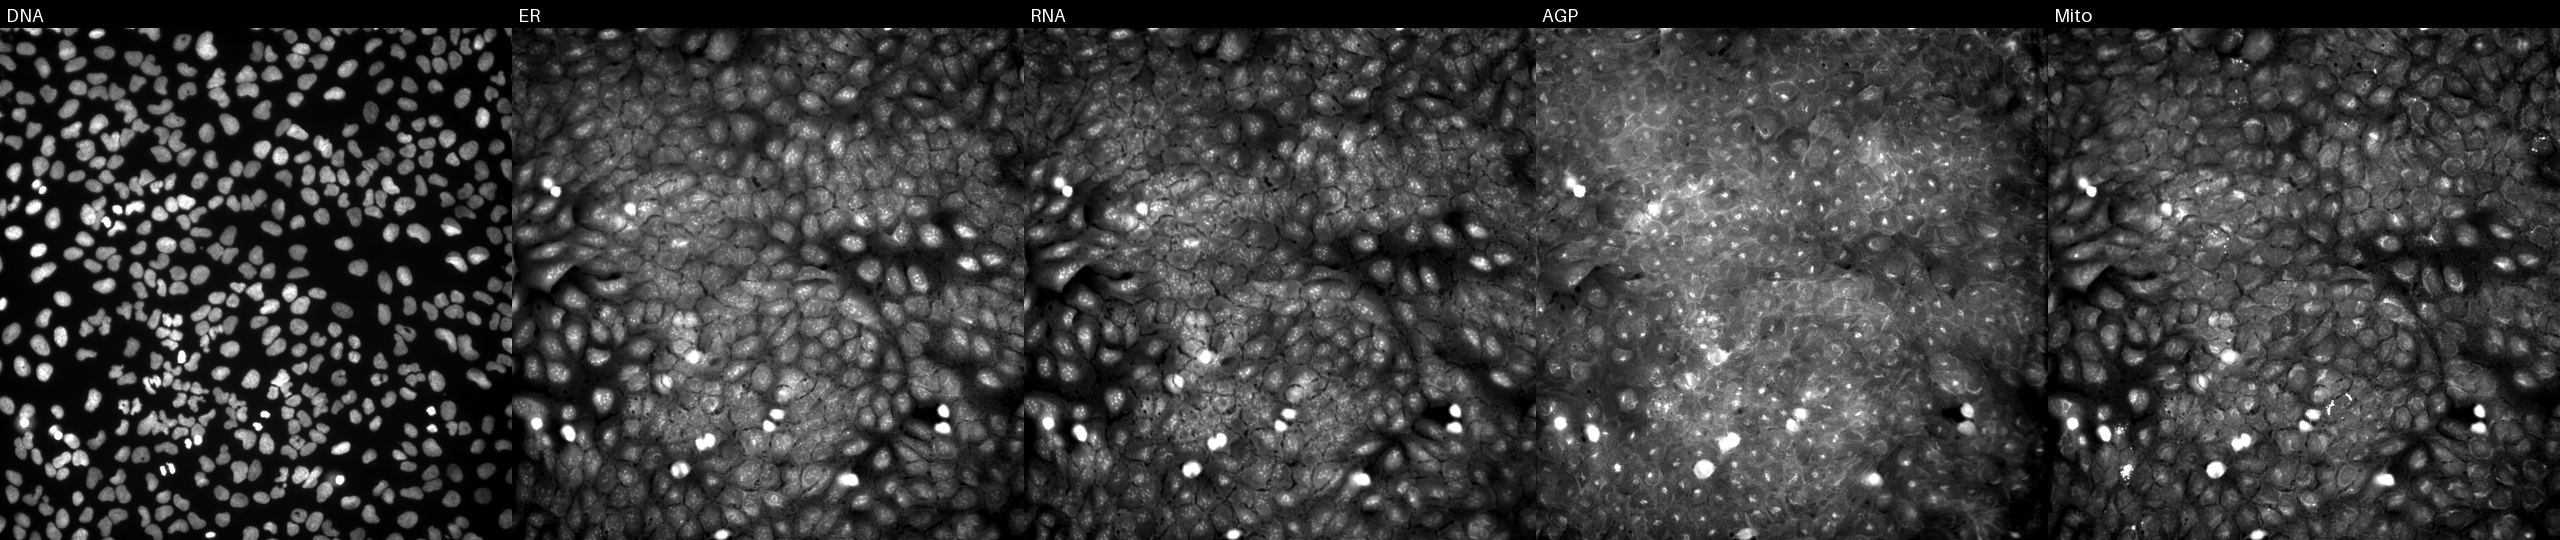
This image strip shows the five Cell Painting channels for a single field of U2OS cells exposed to a small-molecule compound [SMILES: COc1ccccc1Cc1cc(O)n(-c2cccc(Cl)c2C)c1O] (JUMP id JCP2022_097353). From left to right: Hoechst 33342, concanavalin A, SYTO 14, phalloidin and WGA, MitoTracker. Source 9, plate GR00003382, well N39.